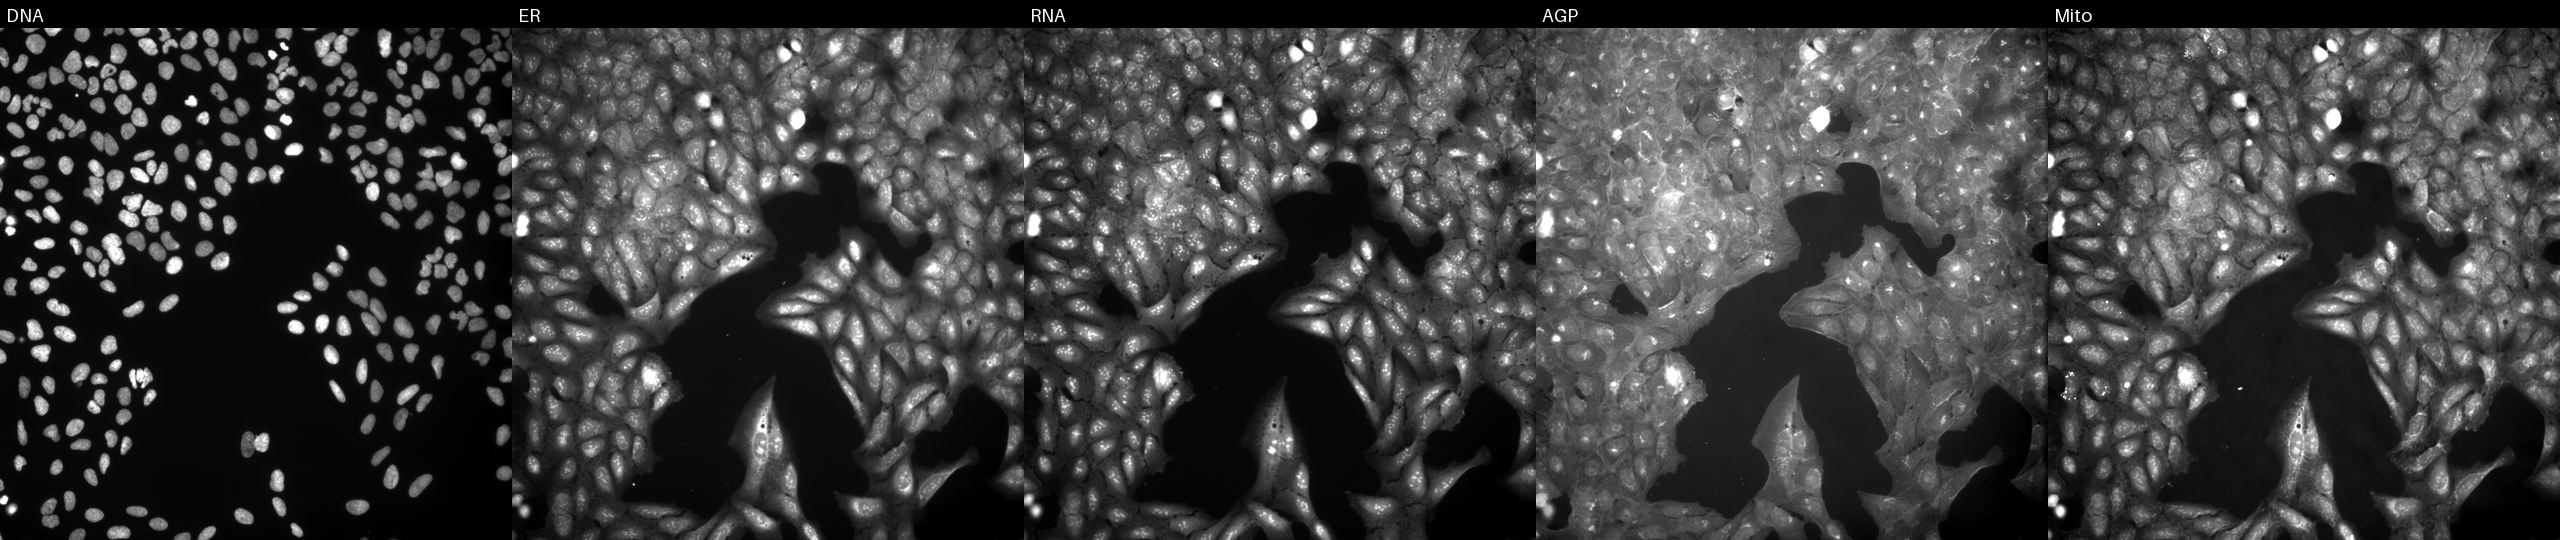
Channels (left→right): DNA, ER, RNA, AGP, and Mito. U2OS osteosarcoma cells perturbed with a small-molecule compound (InChIKey KNRKURFWIPWGKS-UHFFFAOYSA-N) (JUMP id JCP2022_045808). Cell Painting assay, JUMP-CP dataset. Source 9, plate GR00003382, well L29.